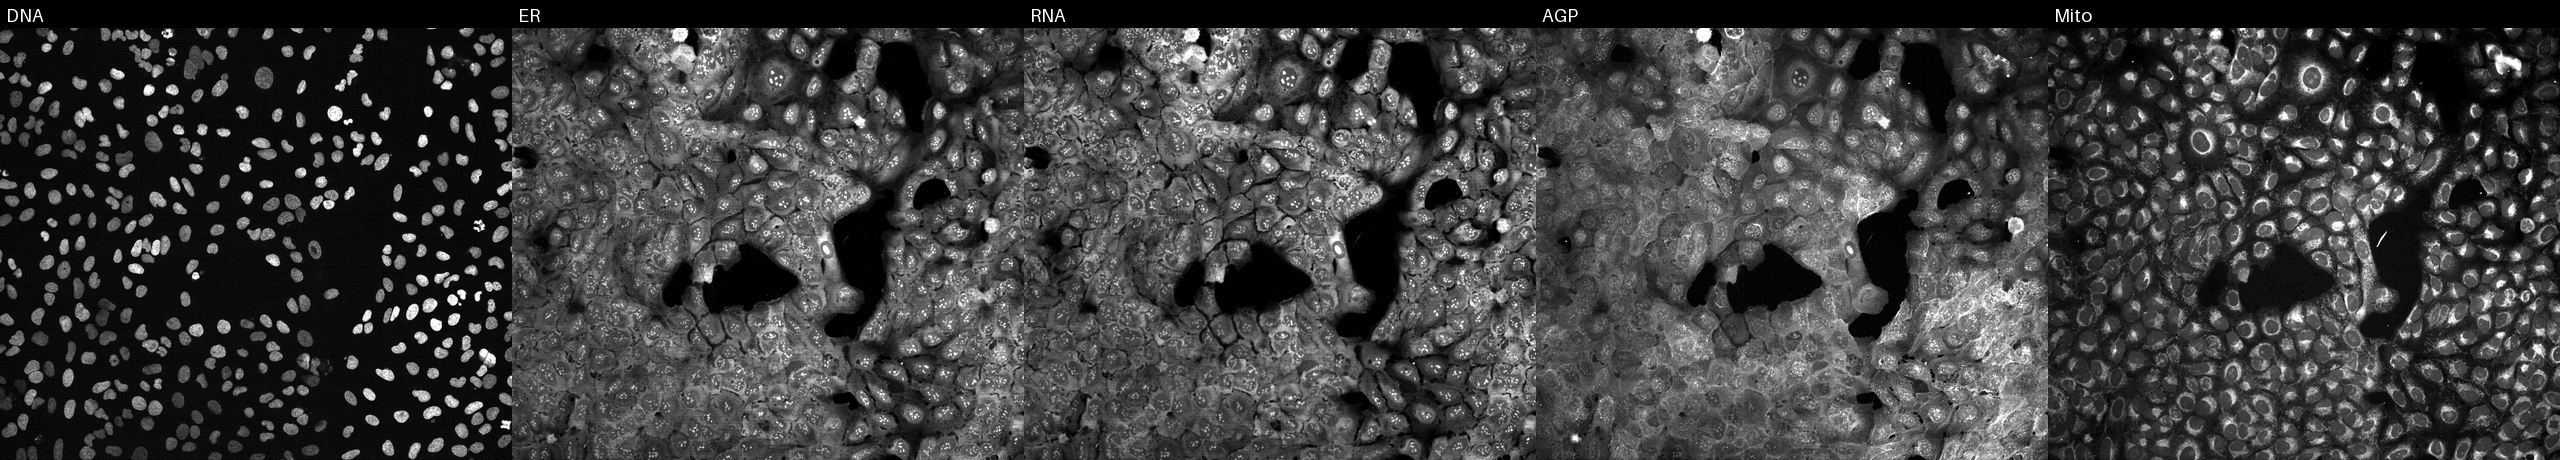
High-content fluorescence microscopy (Cell Painting). Cell line: U2OS. Perturbation: CRISPR-edited to disrupt NUP214. The five panels, left to right, show DNA, ER, RNA, AGP, and Mito. Source 13, plate CP-CC9-R4-04, well L05.